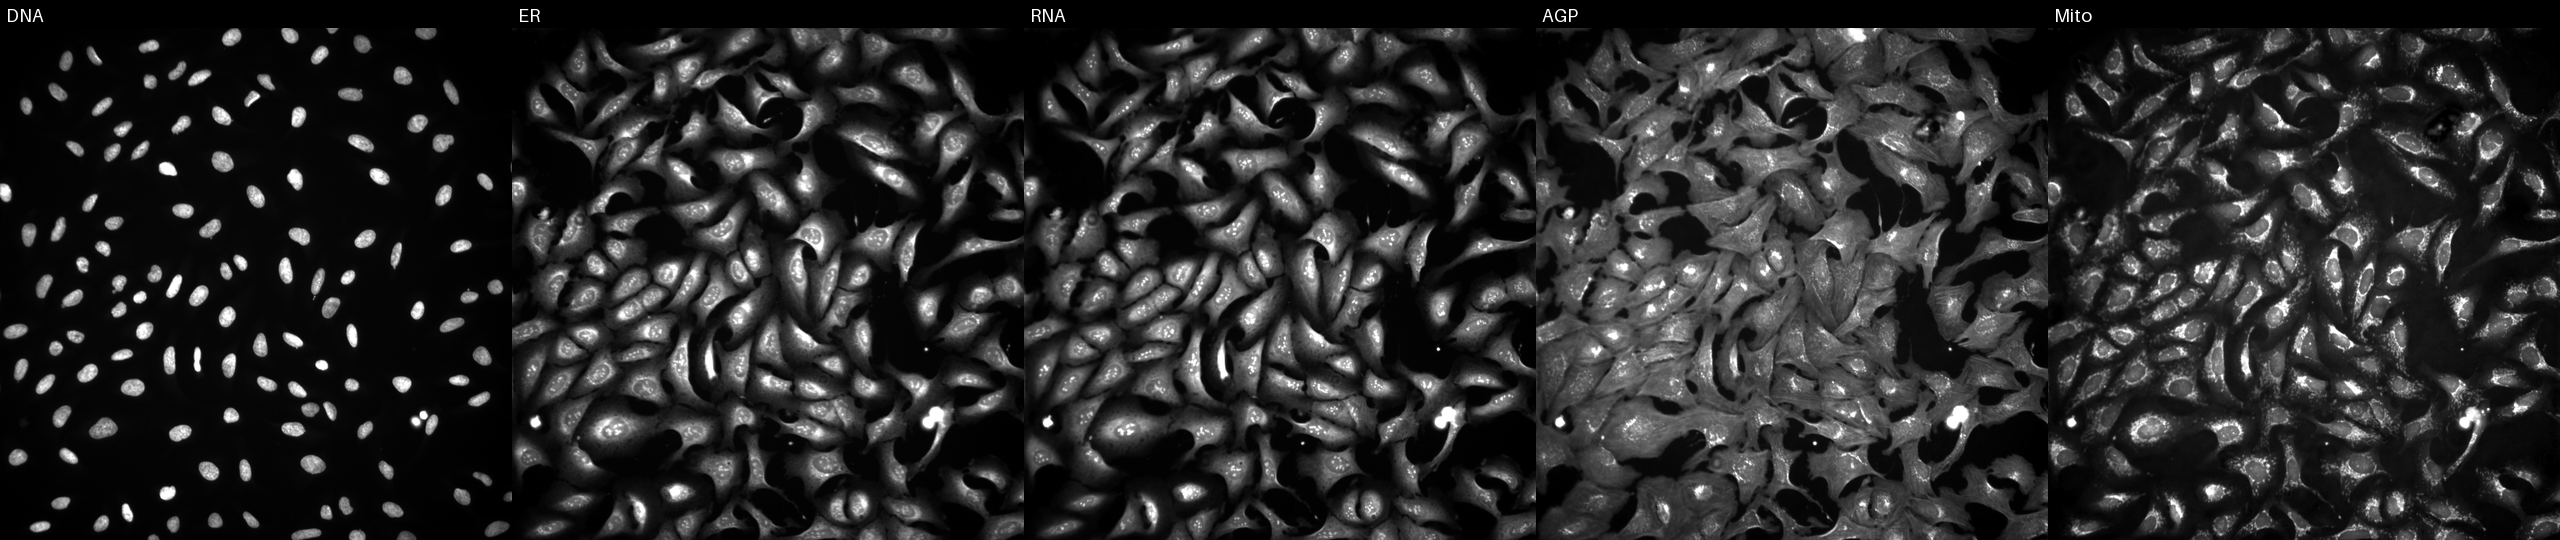
Panels show, left to right, DNA (nuclei); ER (endoplasmic reticulum); RNA (nucleoli and cytoplasmic RNA); AGP (actin cytoskeleton, Golgi, and plasma membrane); Mito (mitochondria). U2OS osteosarcoma cells expressing HcRed (ORF negative control) (JUMP id JCP2022_915129). Cell Painting assay, JUMP-CP dataset. Source 4, plate BR00123945, well F24.